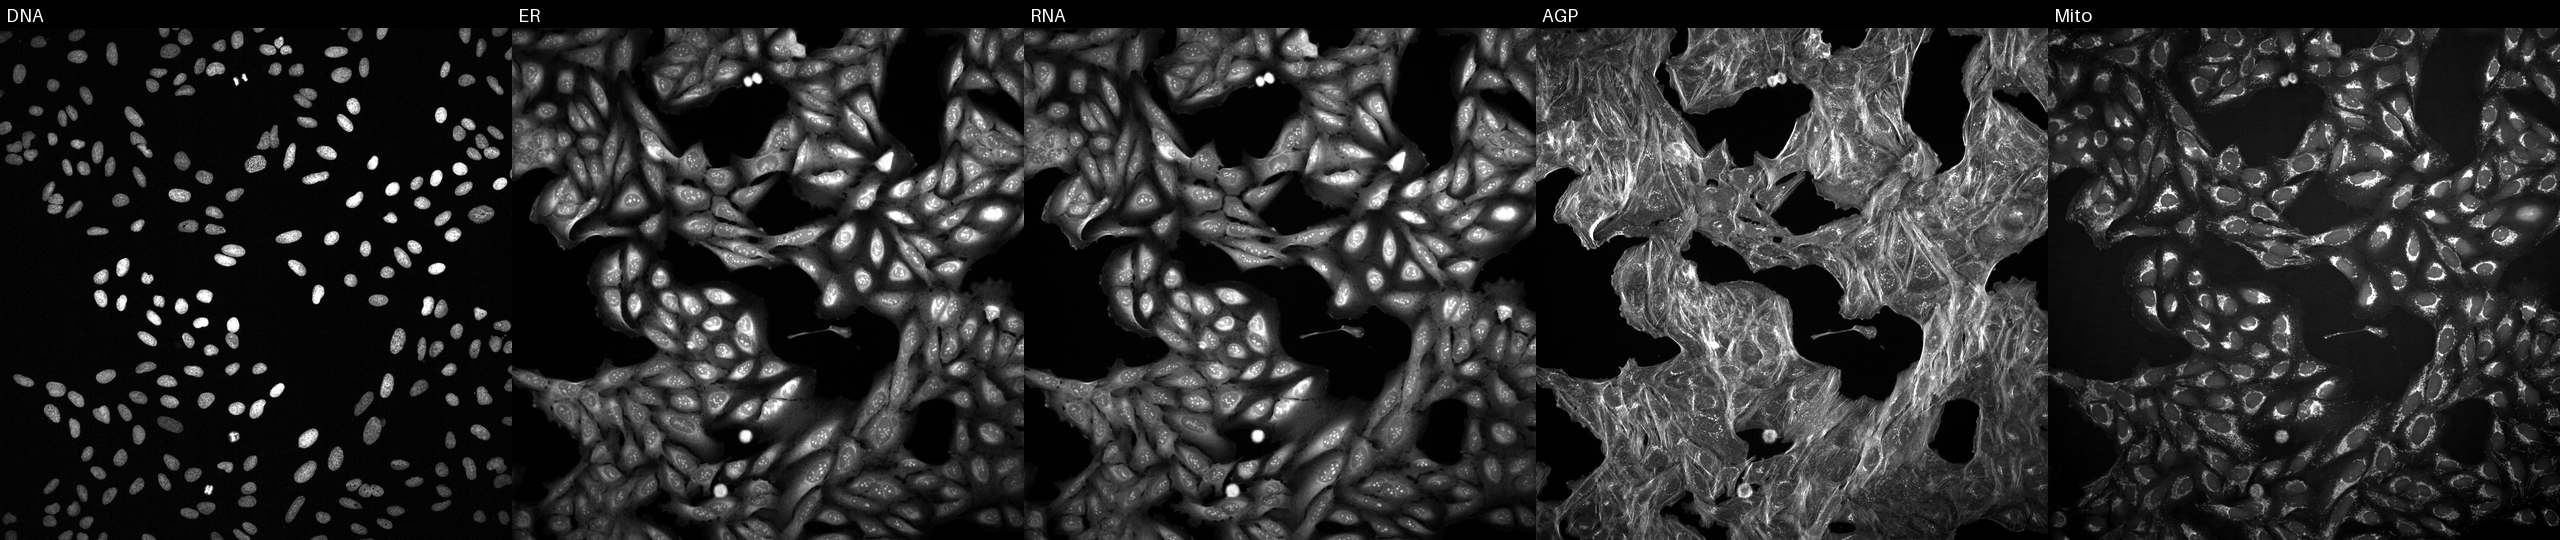
JUMP Cell Painting — COMPOUND plate. U2OS cells perturbed with a small-molecule compound. Channels (left→right): Hoechst 33342, concanavalin A, SYTO 14, phalloidin and WGA, MitoTracker.